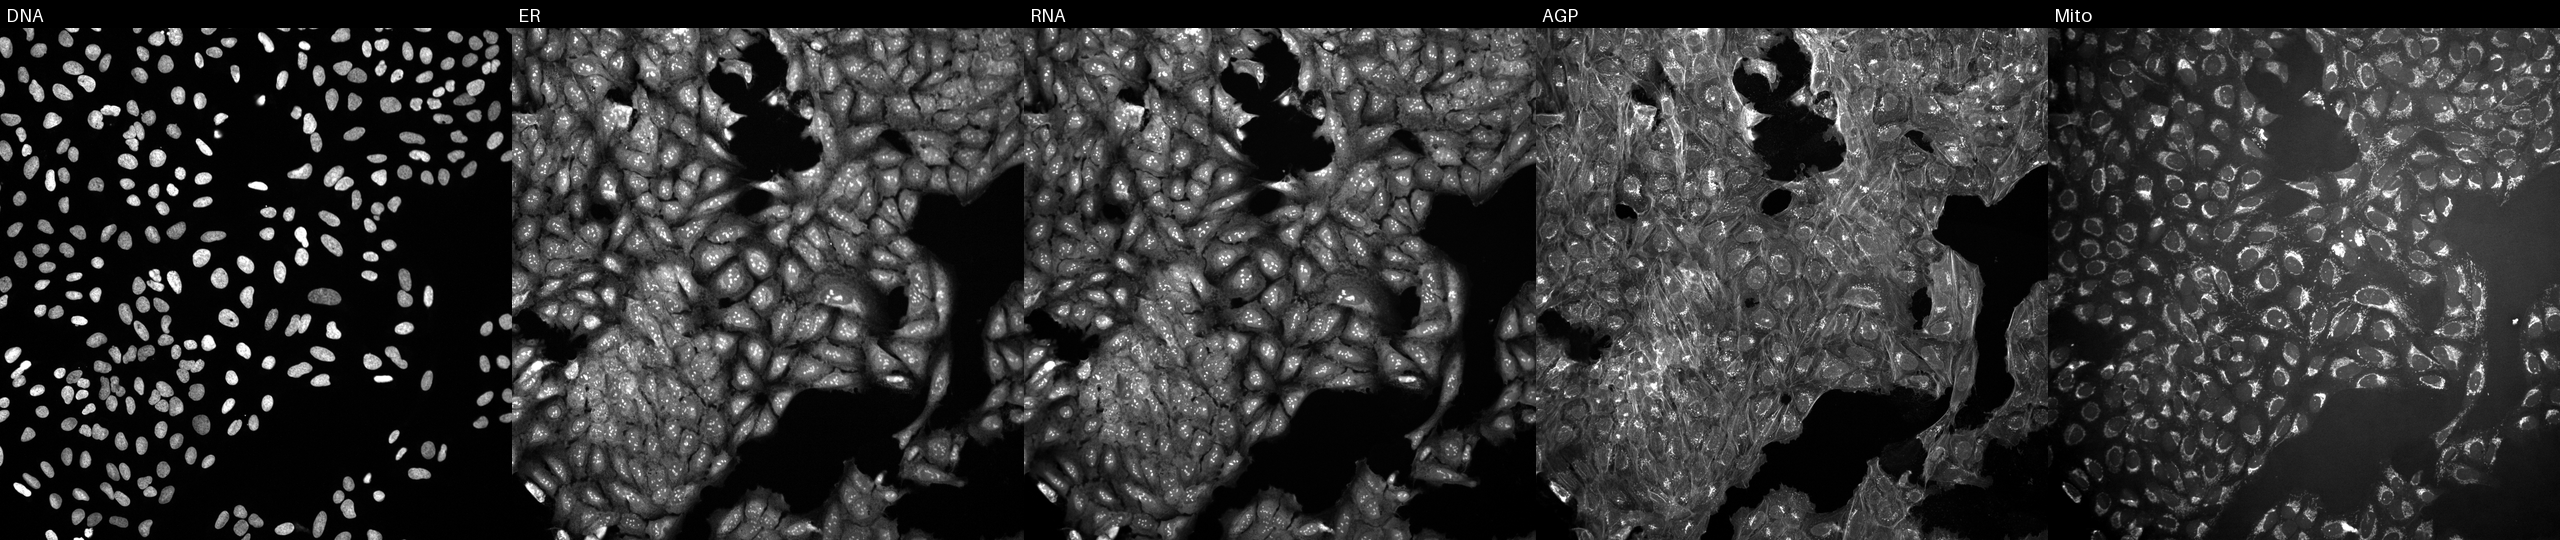
JUMP Cell Painting — COMPOUND plate. U2OS cells exposed to a small-molecule compound (InChIKey XJGVXQDUIWGIRW-UHFFFAOYSA-N). Panels show, left to right, DNA, ER, RNA, AGP, and Mito.